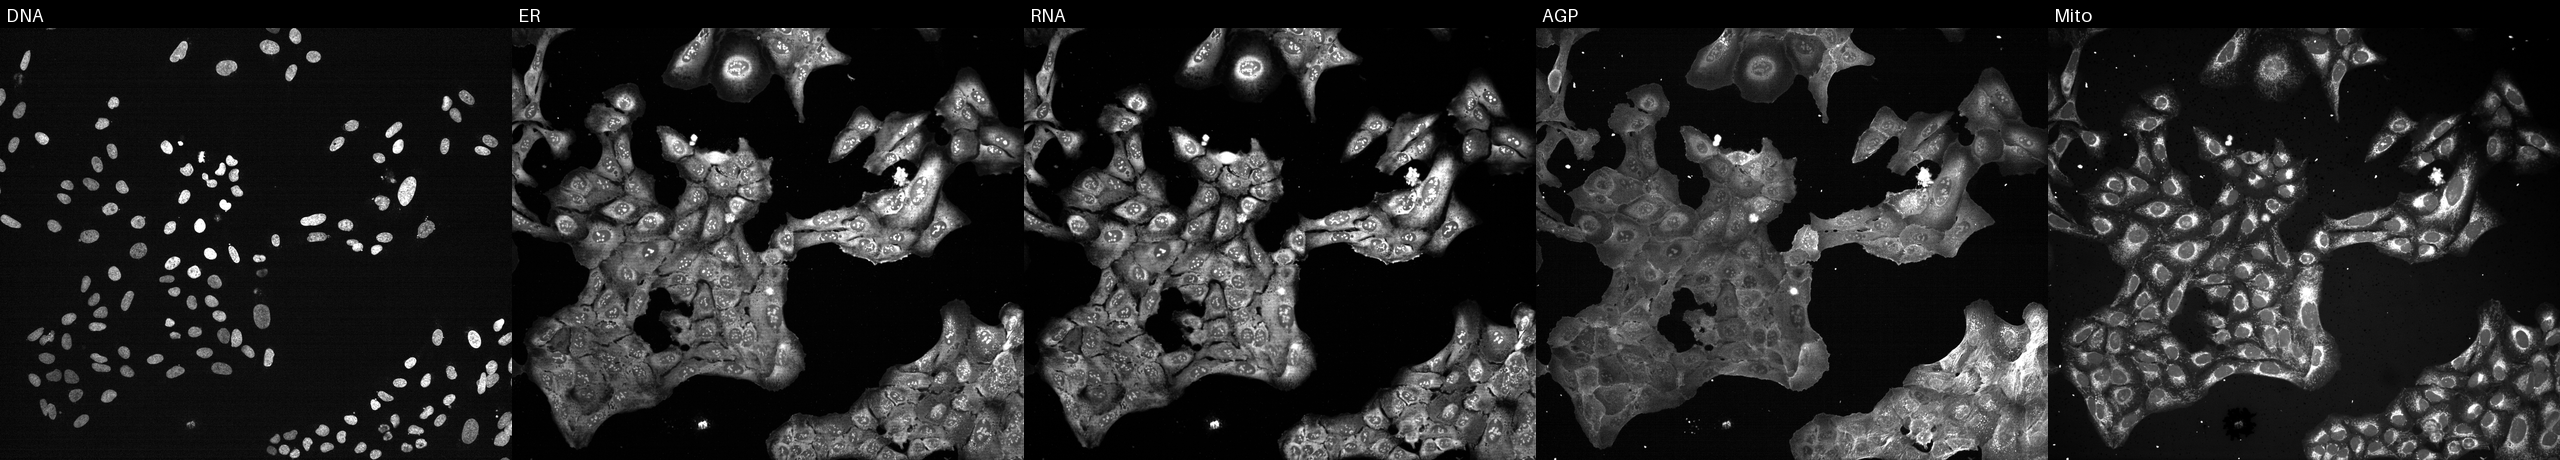
U2OS cells, Cell Painting assay, with DHX32 knocked out by CRISPR. From left to right: DNA, ER, RNA, AGP, and Mito. Each panel is percentile-stretched 16-bit fluorescence. Source 13, plate CP-CC9-R2-02, well A09.